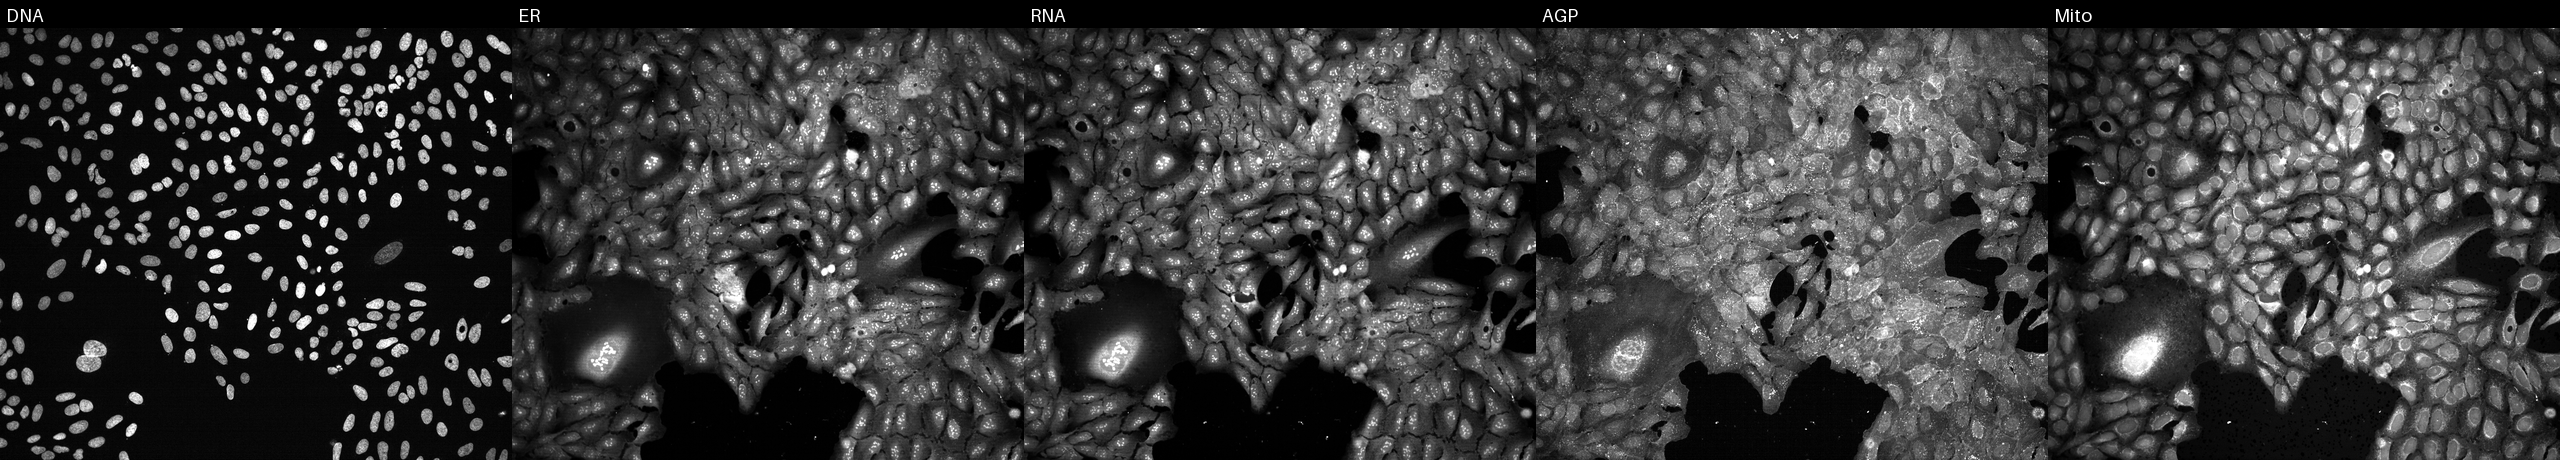
High-content fluorescence microscopy (Cell Painting). Cell line: U2OS. Perturbation: with EPRS knocked out by CRISPR (JUMP id JCP2022_802154). Panels show, left to right, DNA (nuclei); ER (endoplasmic reticulum); RNA (nucleoli and cytoplasmic RNA); AGP (actin cytoskeleton, Golgi, and plasma membrane); Mito (mitochondria).